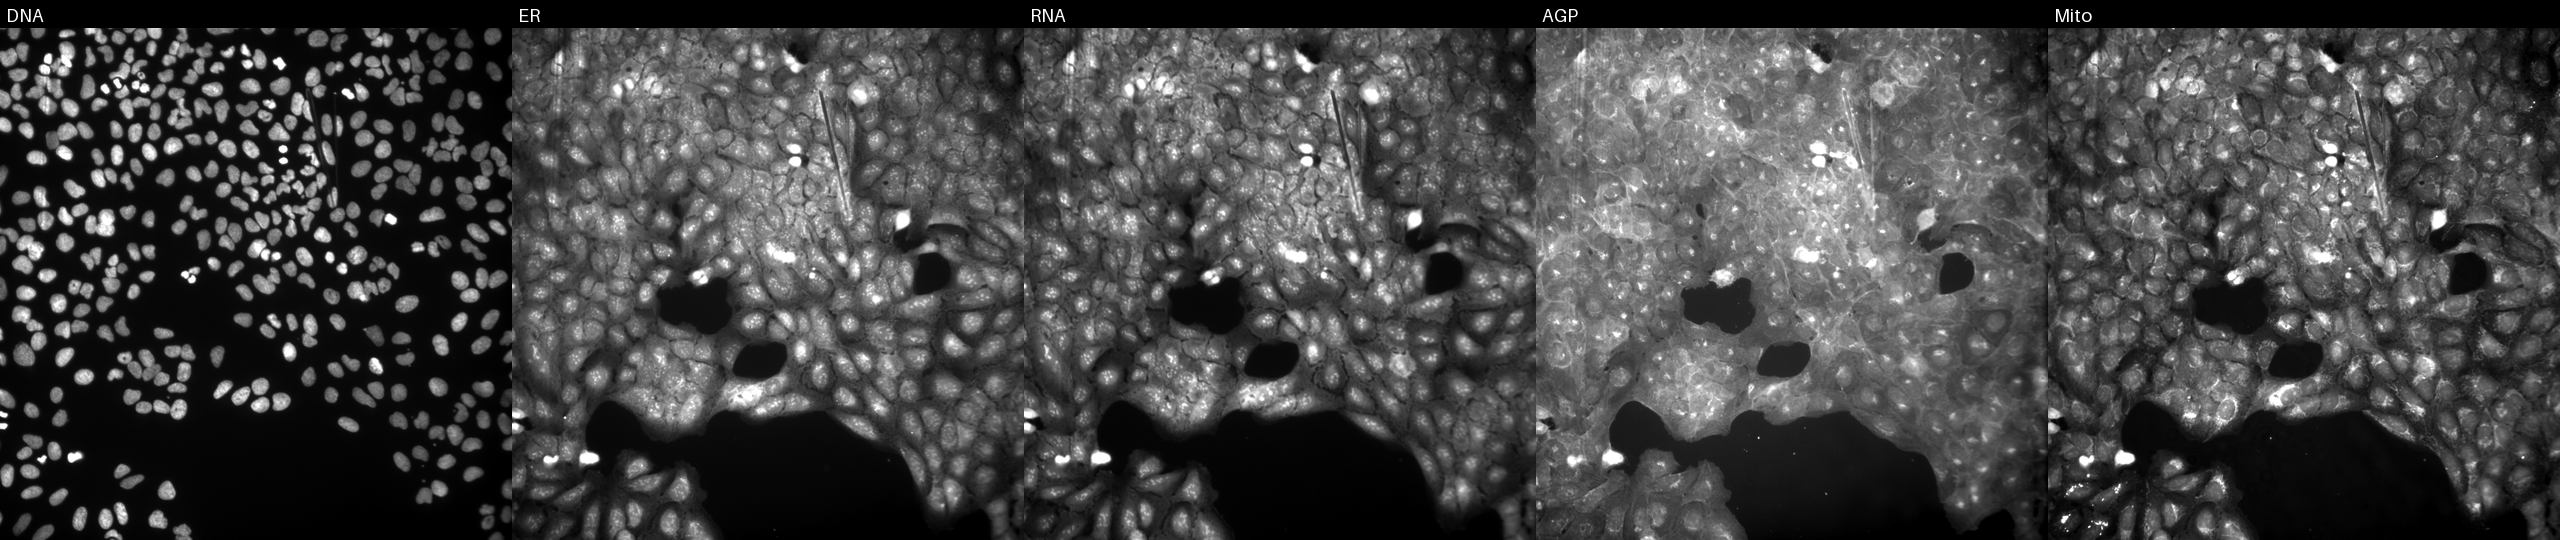
This image strip shows the five Cell Painting channels for a single field of U2OS cells perturbed with a small-molecule compound (InChIKey MQMMZWGUNUVVMF-UHFFFAOYSA-N). Panels show, left to right, DNA, ER, RNA, AGP, and Mito.